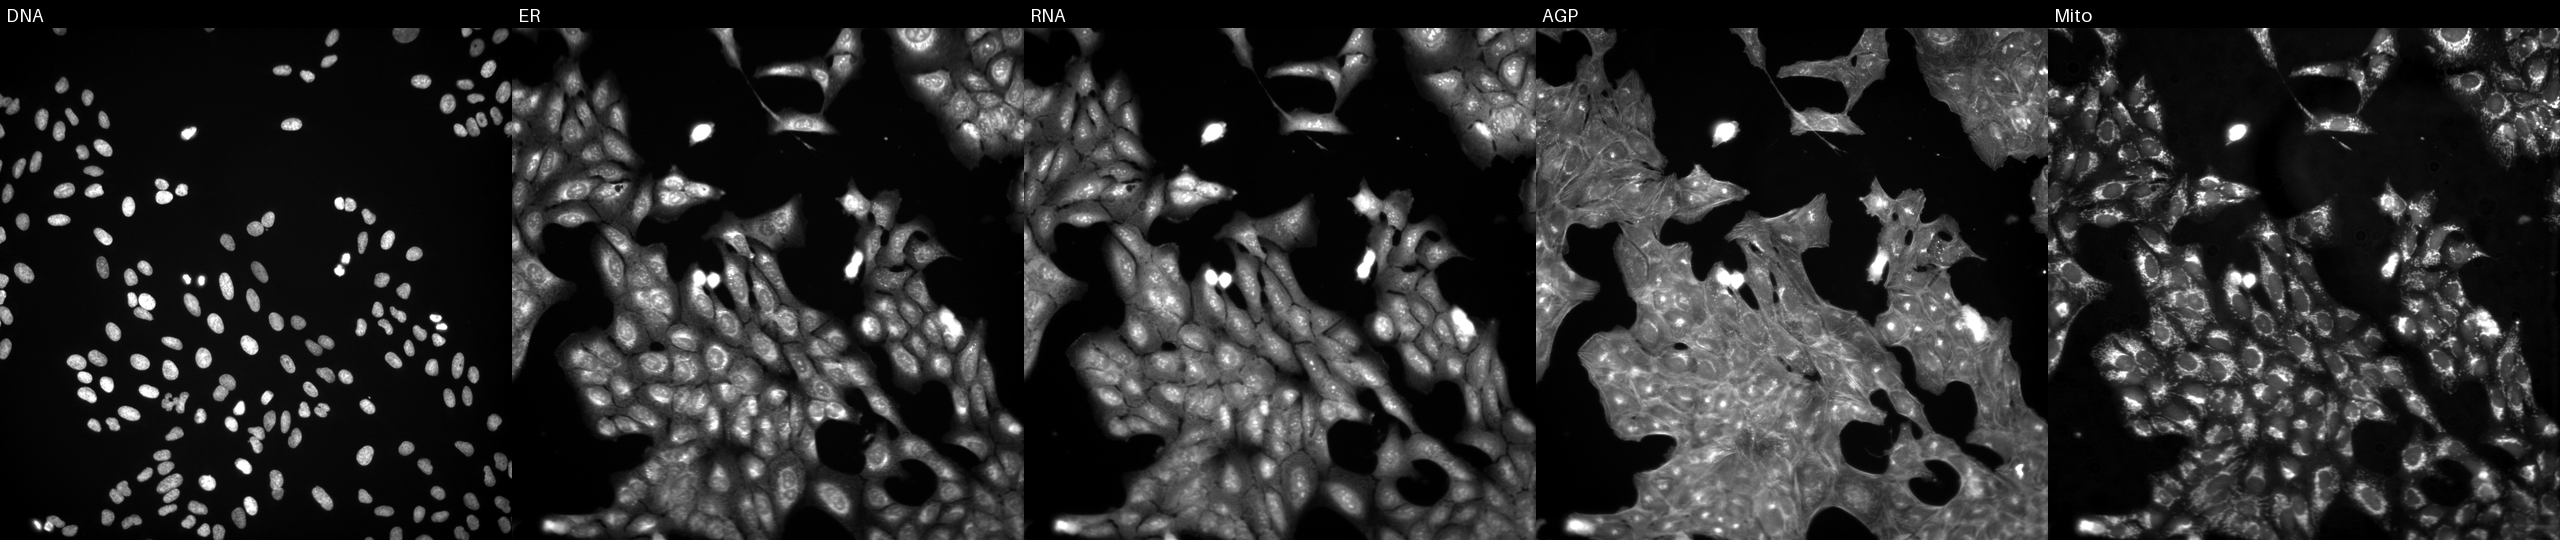
High-content fluorescence microscopy (Cell Painting). Cell line: U2OS. Perturbation: perturbed with a small-molecule compound (InChIKey NUIKTBLZSPQGCP-UHFFFAOYSA-N). Panels show, left to right, Hoechst 33342, concanavalin A, SYTO 14, phalloidin and WGA, MitoTracker.